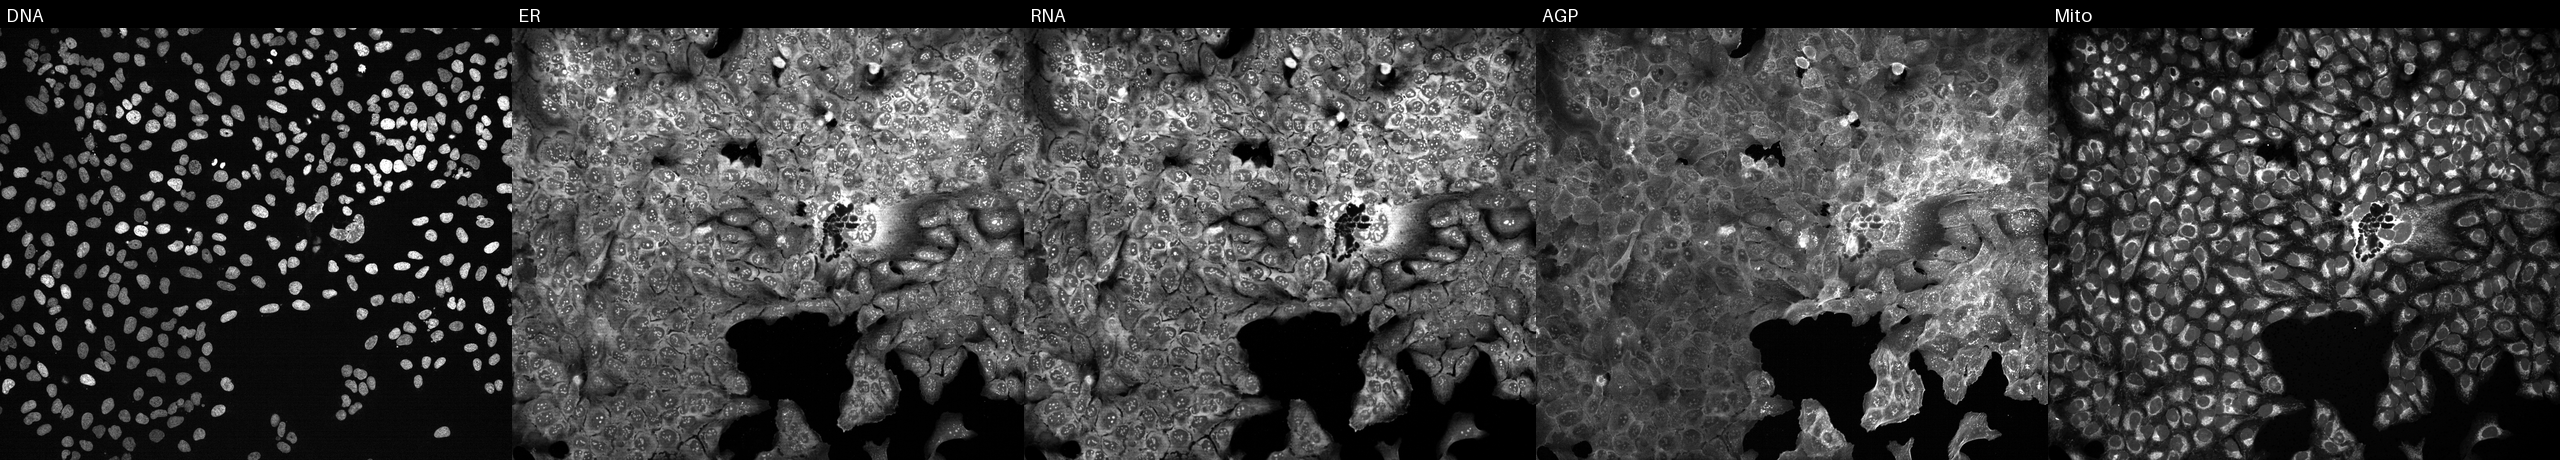
U2OS cells, Cell Painting assay, with POU2F1 knocked out by CRISPR. From left to right: Hoechst 33342, concanavalin A, SYTO 14, phalloidin and WGA, MitoTracker. Each panel is percentile-stretched 16-bit fluorescence. Source 13, plate CP-CC9-R6-19, well N10.